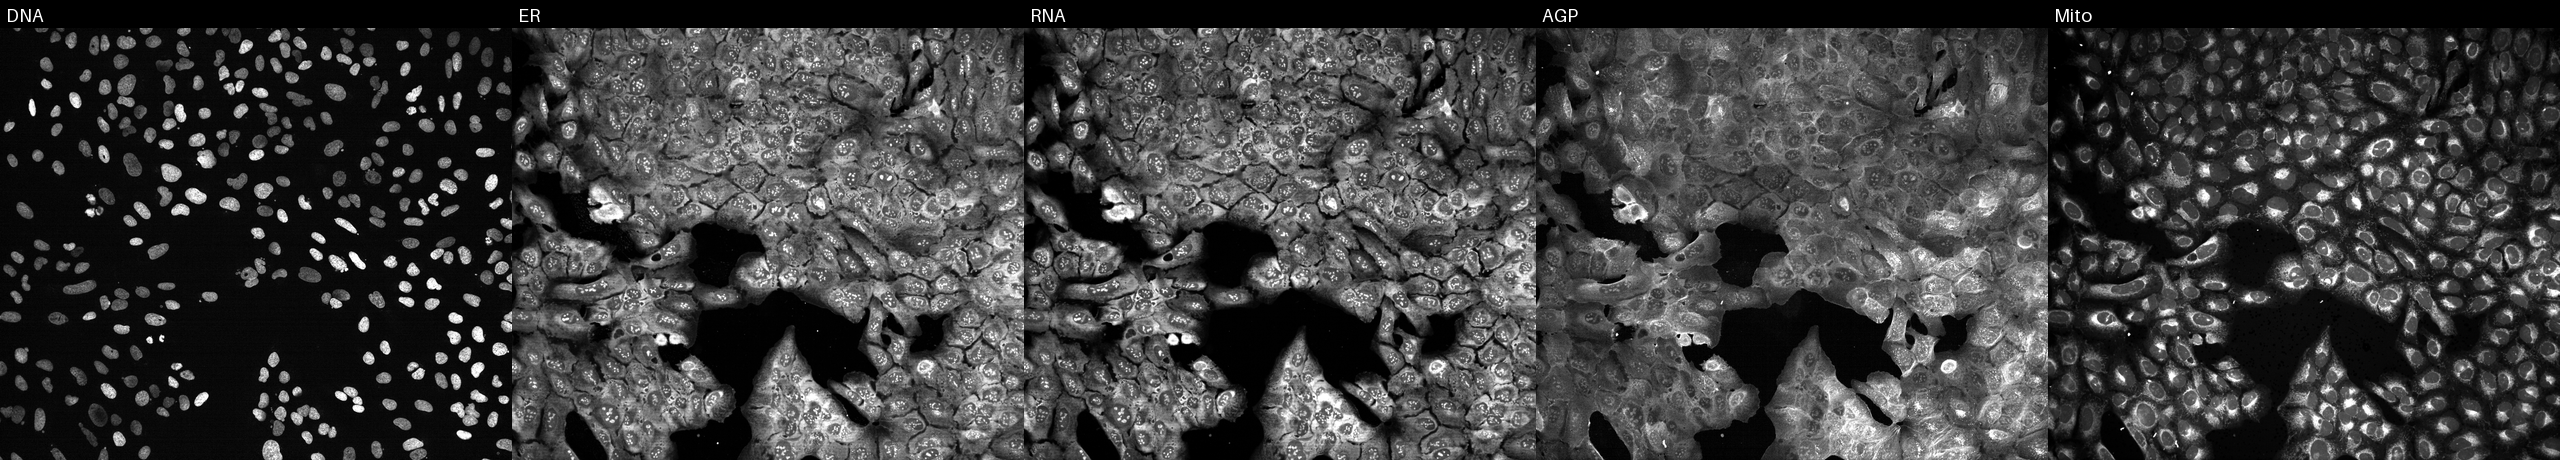
This image strip shows the five Cell Painting channels for a single field of U2OS cells CRISPR-edited to disrupt UGT2B7 (JUMP id JCP2022_807532). Channels (left→right): DNA, ER, RNA, AGP, and Mito. Source 13, plate CP-CC9-R2-01, well D09.